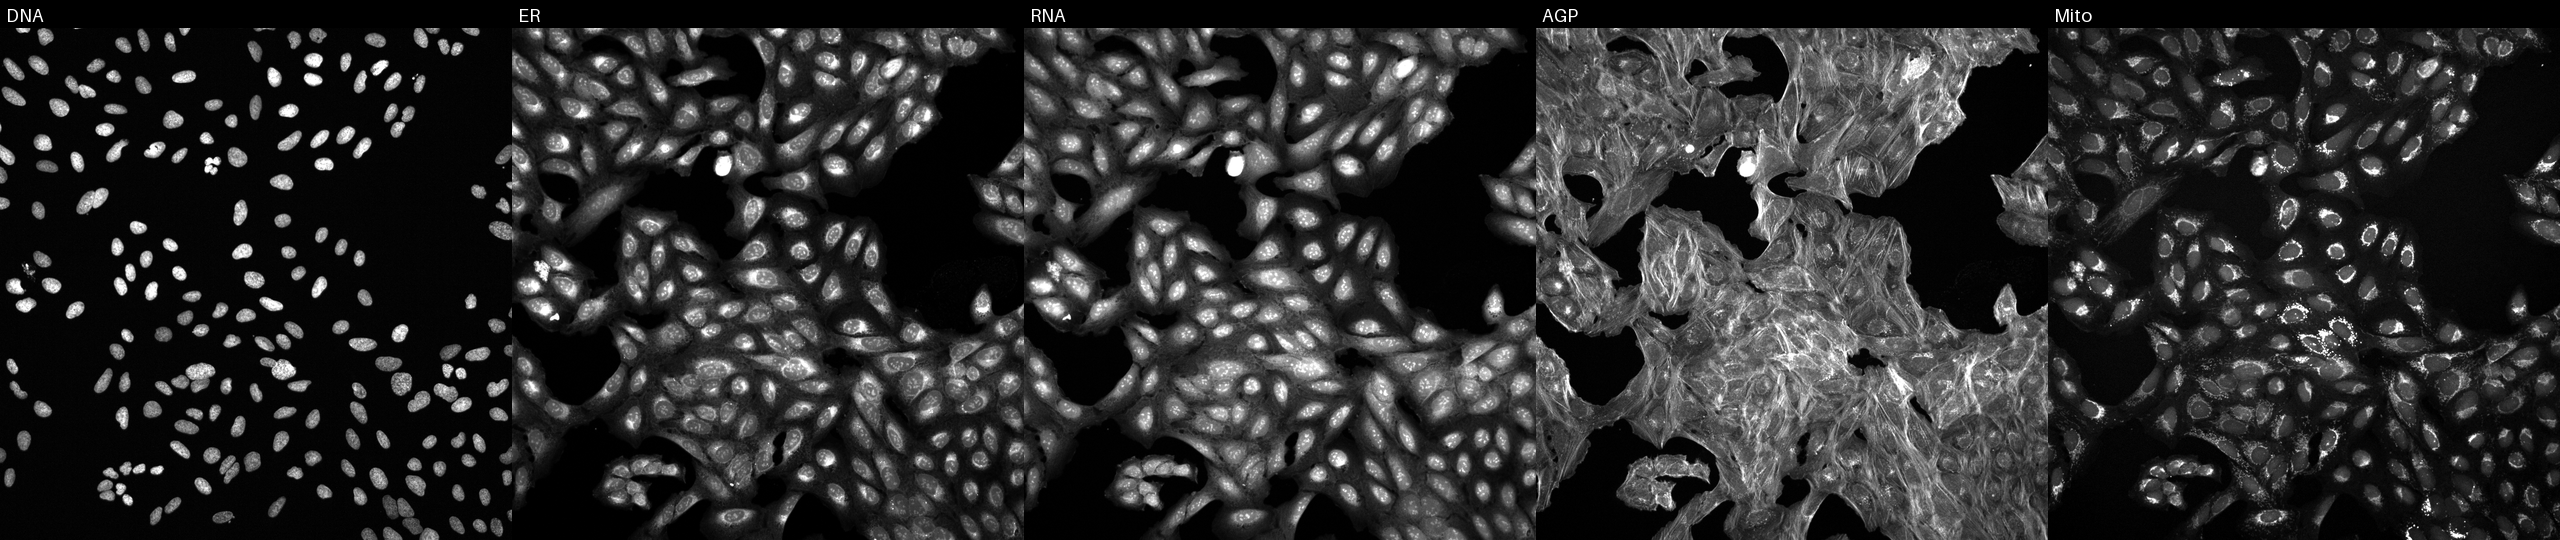
This image strip shows the five Cell Painting channels for a single field of U2OS cells exposed to a small-molecule compound (InChIKey BCZUAADEACICHN-UHFFFAOYSA-N) [SMILES: Cn1cc(-c2ccc3nnc(Sc4ccc5ncccc5c4)n3n2)cn1] (JUMP id JCP2022_005529). Panels show, left to right, Hoechst 33342, concanavalin A, SYTO 14, phalloidin and WGA, MitoTracker.